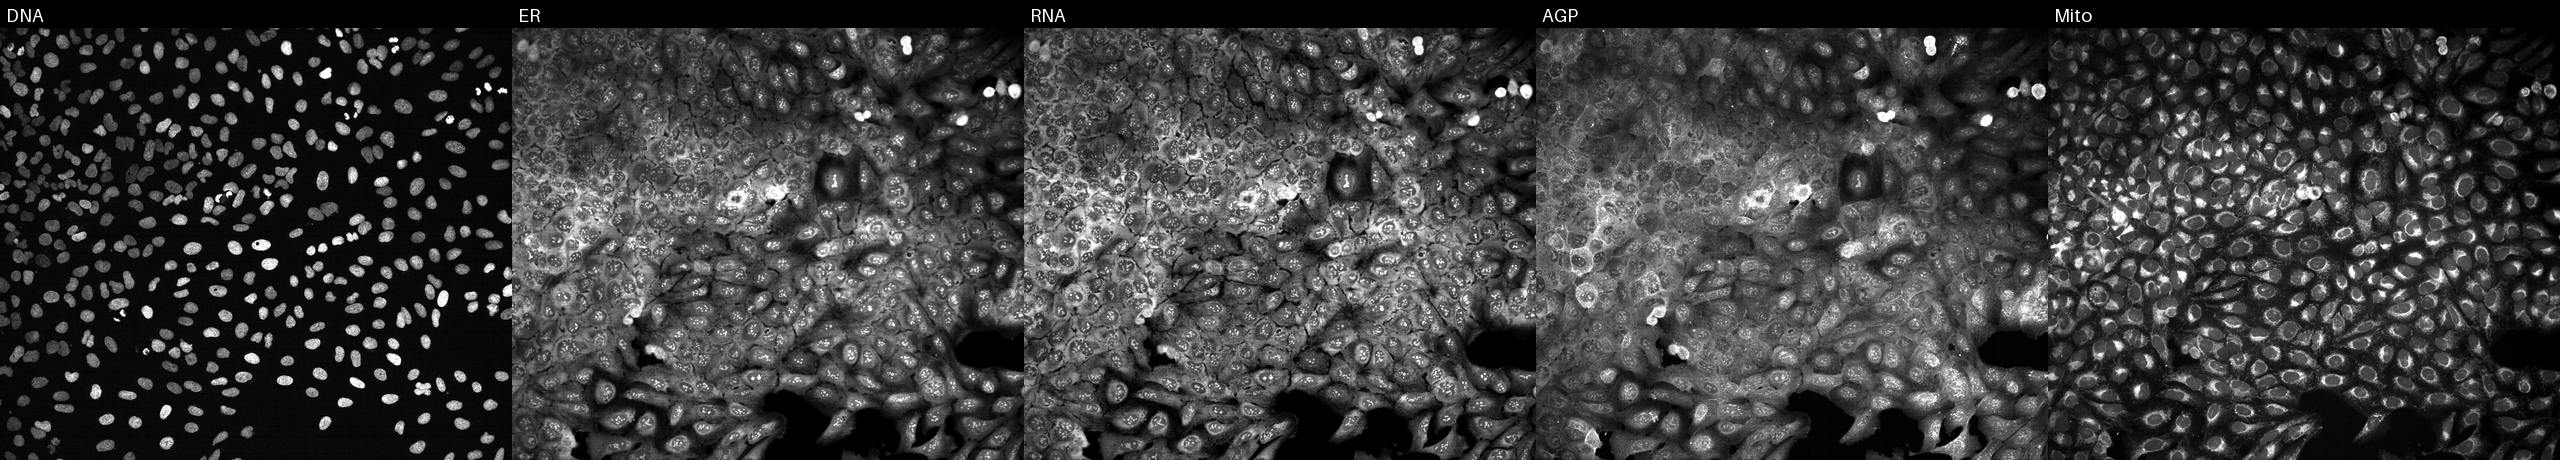
High-content fluorescence microscopy (Cell Painting). Cell line: U2OS. Perturbation: with PGM2 knocked out by CRISPR. From left to right: Hoechst 33342, concanavalin A, SYTO 14, phalloidin and WGA, MitoTracker.